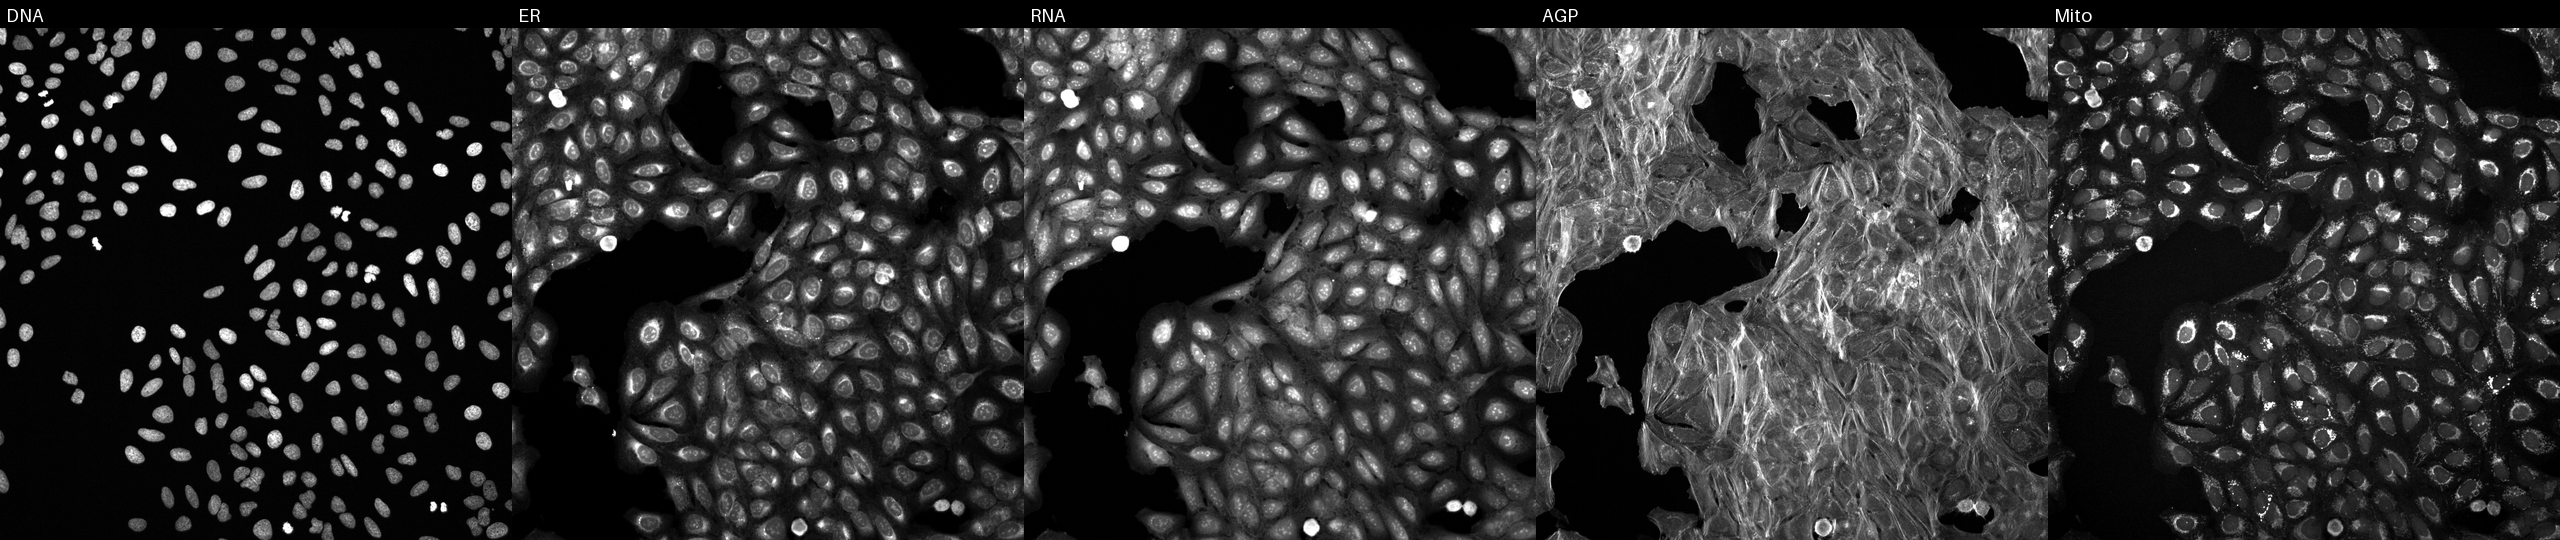
High-content fluorescence microscopy (Cell Painting). Cell line: U2OS. Perturbation: treated with a small-molecule compound (InChIKey FDTQUGZRNBIAEG-UHFFFAOYSA-N) (JUMP id JCP2022_019995). Panels show, left to right, DNA (nuclei); ER (endoplasmic reticulum); RNA (nucleoli and cytoplasmic RNA); AGP (actin cytoskeleton, Golgi, and plasma membrane); Mito (mitochondria). Source 6, plate 110000293082, well J11.